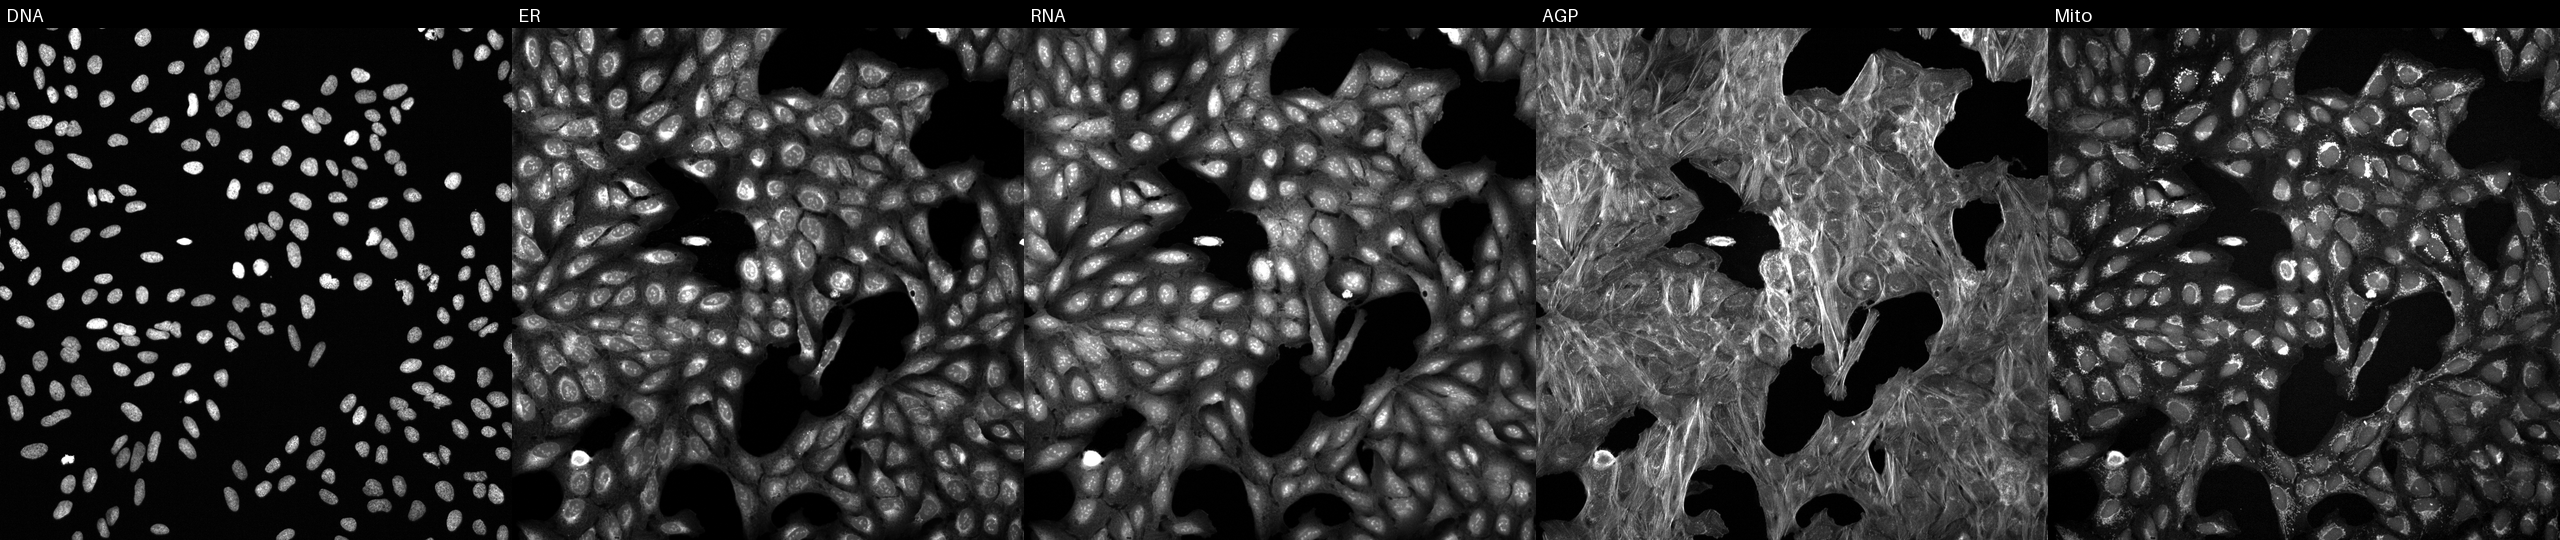
U2OS cells, Cell Painting assay, treated with a small-molecule compound (InChIKey JVGBTTIJPBFLTE-UHFFFAOYSA-N). Panels show, left to right, DNA (nuclei); ER (endoplasmic reticulum); RNA (nucleoli and cytoplasmic RNA); AGP (actin cytoskeleton, Golgi, and plasma membrane); Mito (mitochondria). Each panel is percentile-stretched 16-bit fluorescence. Source 6, plate 110000293093, well L17.